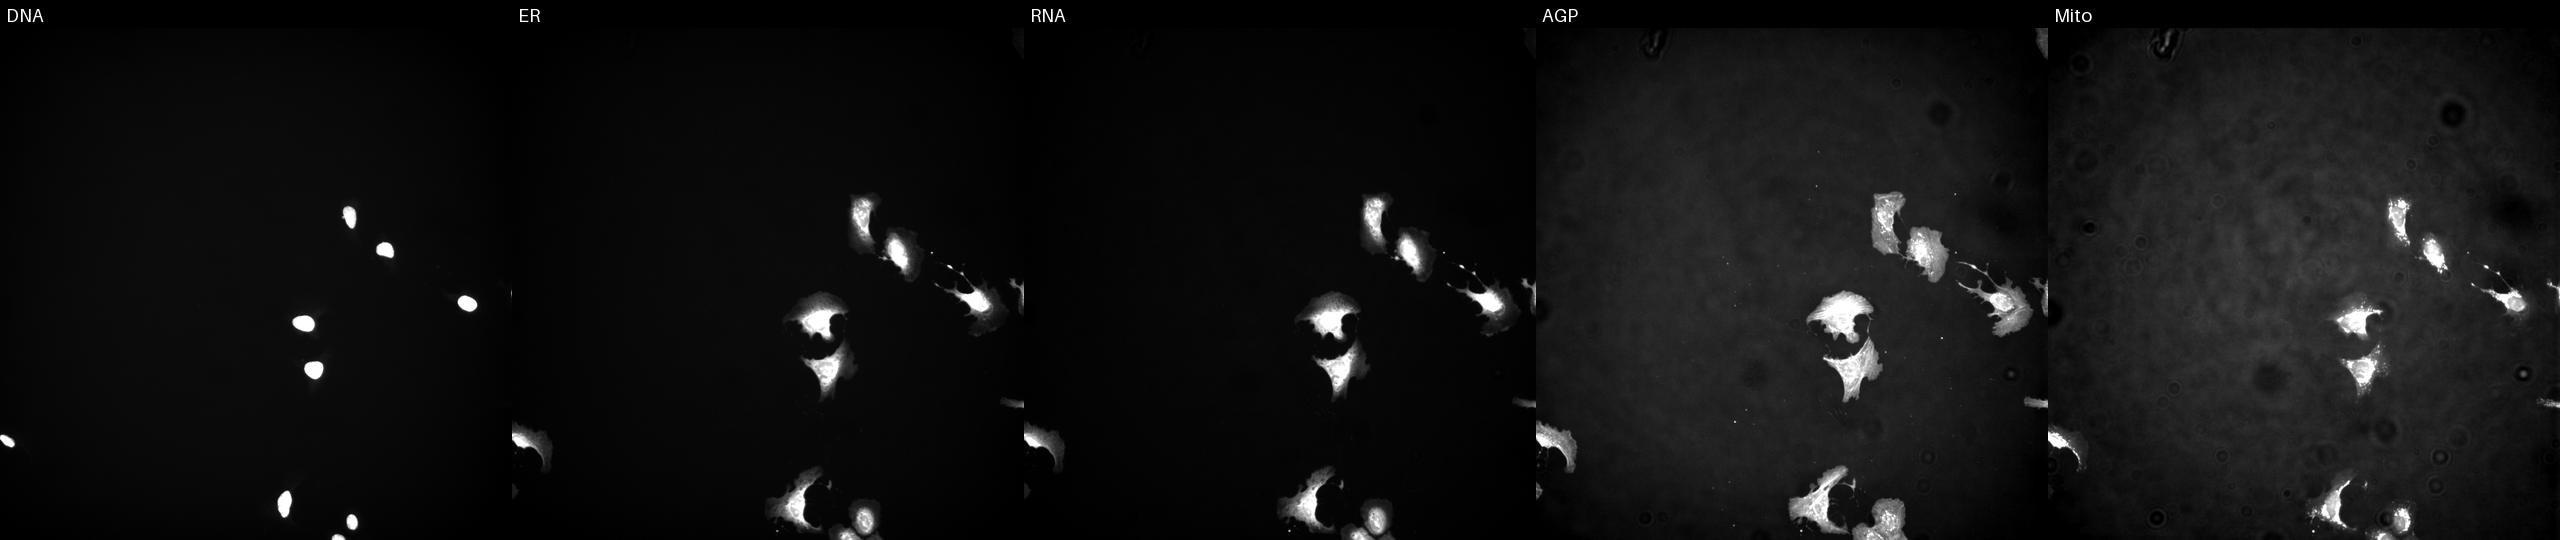
This image strip shows the five Cell Painting channels for a single field of U2OS cells transduced with an ORF construct for PTPN3. From left to right: Hoechst 33342, concanavalin A, SYTO 14, phalloidin and WGA, MitoTracker.